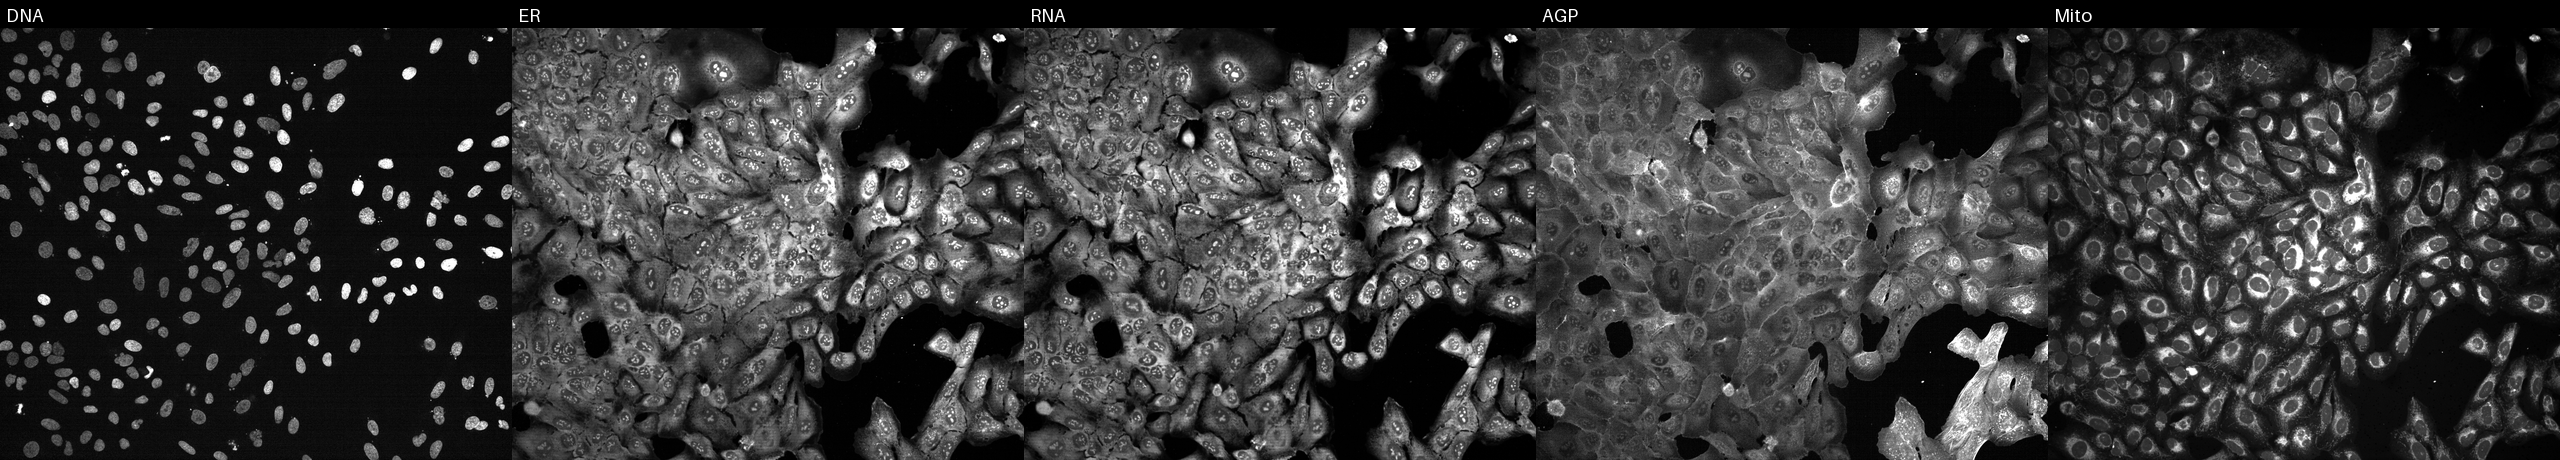
JUMP Cell Painting — CRISPR plate. U2OS cells with ANK2 knocked out by CRISPR. Channels (left→right): DNA (nuclei); ER (endoplasmic reticulum); RNA (nucleoli and cytoplasmic RNA); AGP (actin cytoskeleton, Golgi, and plasma membrane); Mito (mitochondria).